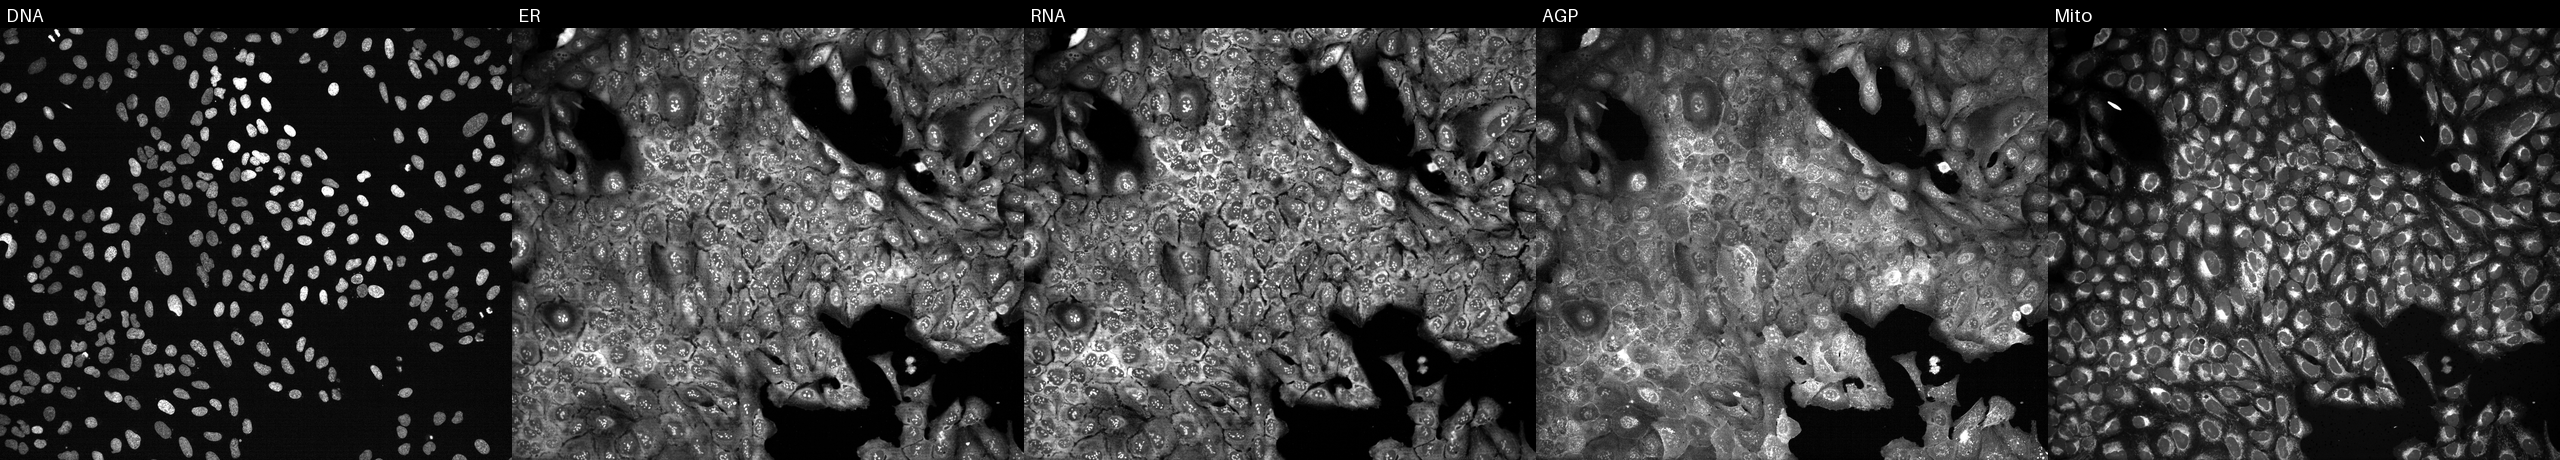
This image strip shows the five Cell Painting channels for a single field of U2OS cells following CRISPR knockout of RBP1. Panels show, left to right, DNA, ER, RNA, AGP, and Mito.